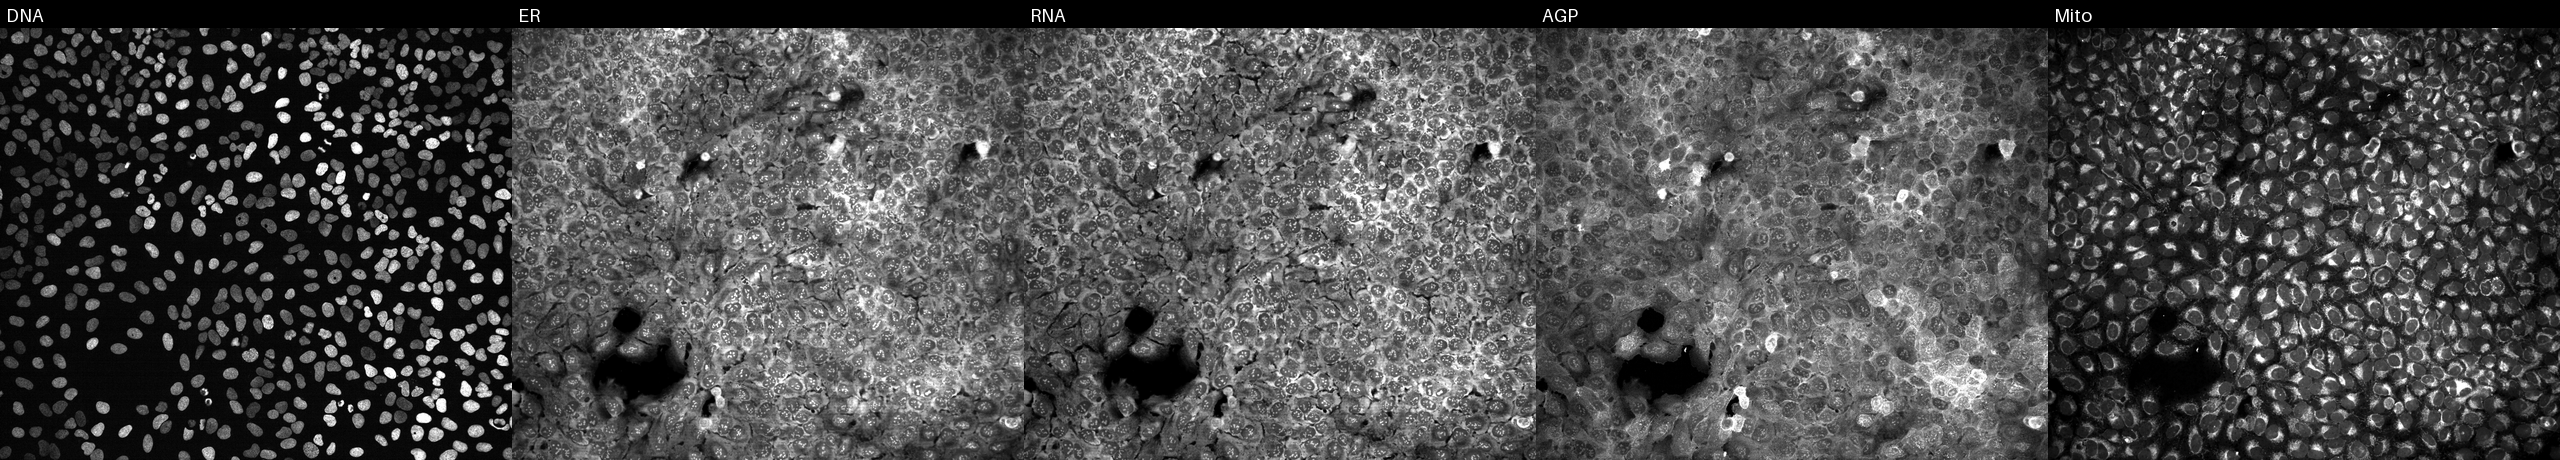
Panels show, left to right, DNA, ER, RNA, AGP, and Mito. U2OS osteosarcoma cells exposed to DMSO alone as a negative control (JUMP id JCP2022_033924). Cell Painting assay, JUMP-CP dataset.